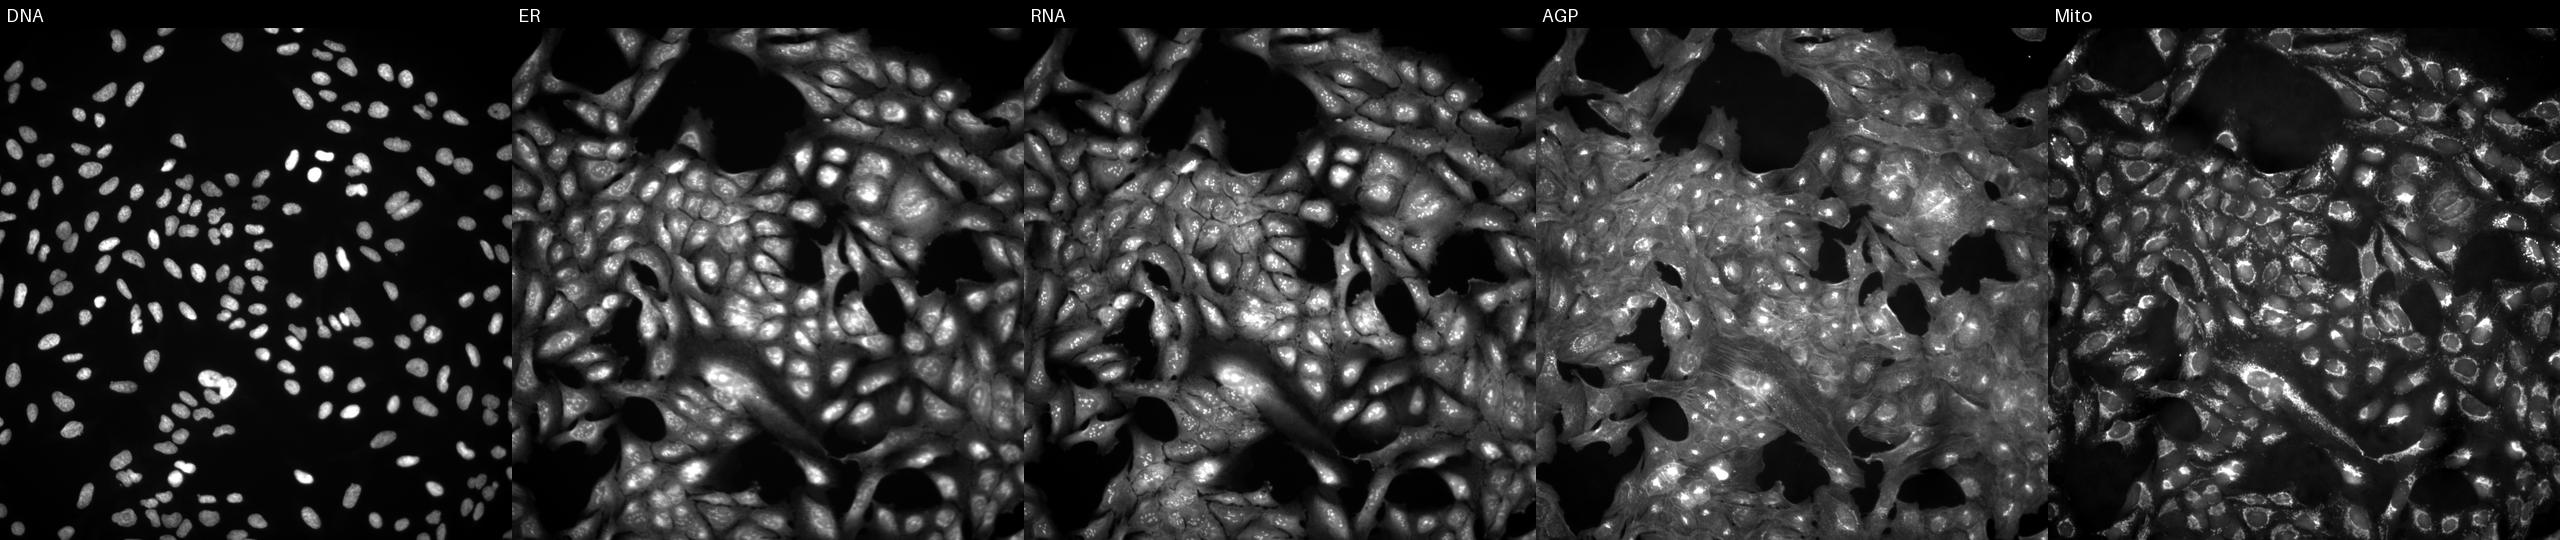
Five-channel Cell Painting image of U2OS cells in an empty control well (no perturbation). Panels show, left to right, DNA (nuclei); ER (endoplasmic reticulum); RNA (nucleoli and cytoplasmic RNA); AGP (actin cytoskeleton, Golgi, and plasma membrane); Mito (mitochondria). Source 4, plate BR00123946, well N16.